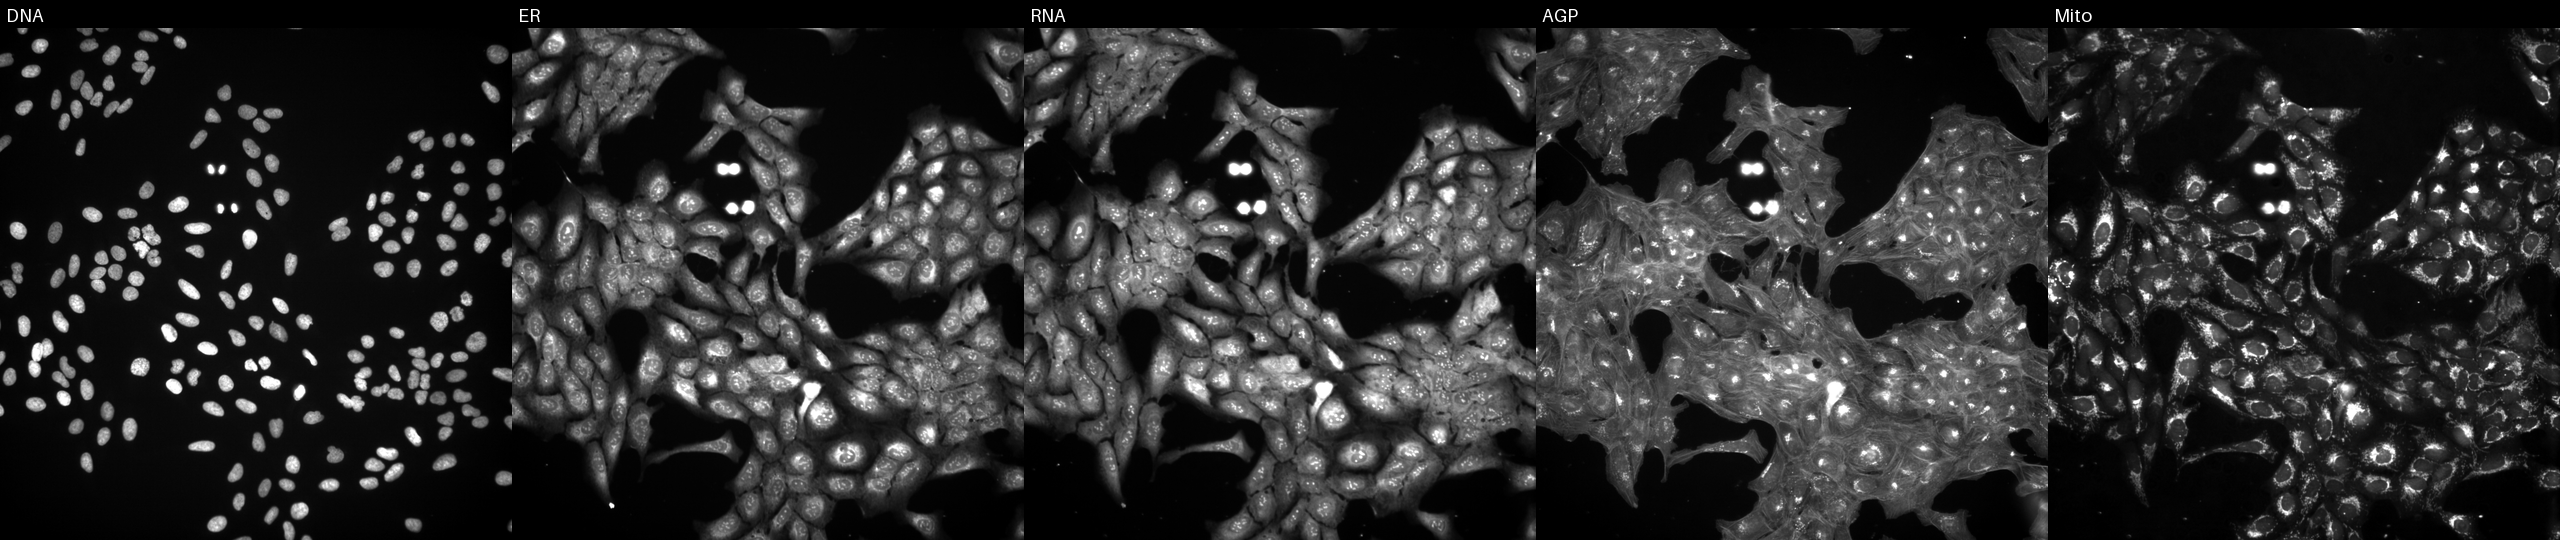
U2OS cells, Cell Painting assay, exposed to a small-molecule compound (InChIKey NDNKNUMSTIMSHQ-UHFFFAOYSA-N) [SMILES: CC(C)C1C(=O)N(S(C)(=O)=O)C2CCN(C(=O)C=CCN3CCCCC3)C12] (JUMP id JCP2022_058288). Panels show, left to right, DNA (nuclei); ER (endoplasmic reticulum); RNA (nucleoli and cytoplasmic RNA); AGP (actin cytoskeleton, Golgi, and plasma membrane); Mito (mitochondria). Each panel is percentile-stretched 16-bit fluorescence.